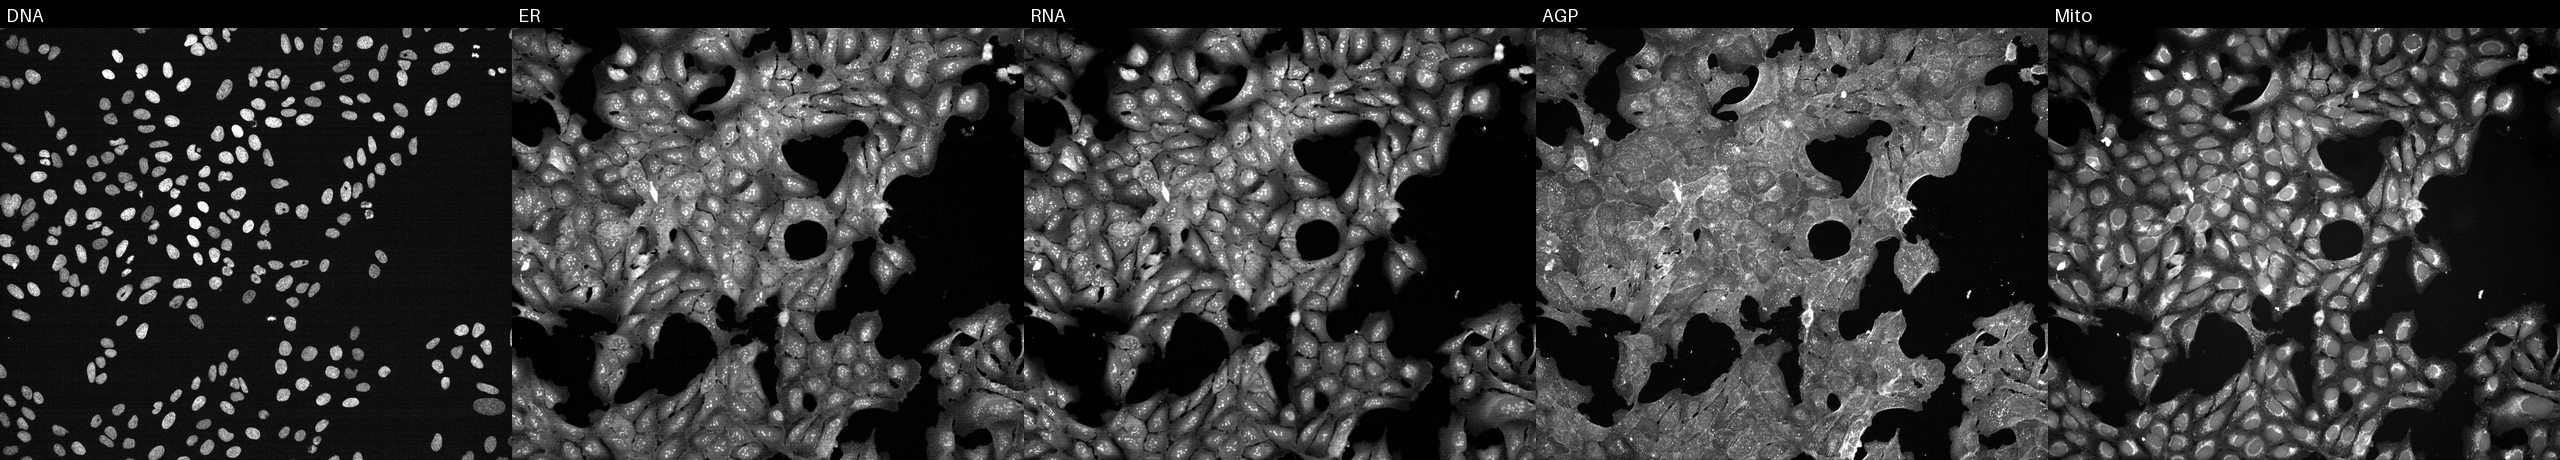
Five-channel Cell Painting image of U2OS cells treated with a small-molecule compound (InChIKey CMSMOCZEIVJLDB-UHFFFAOYSA-N) (JUMP id JCP2022_012146). The five panels, left to right, show DNA (nuclei); ER (endoplasmic reticulum); RNA (nucleoli and cytoplasmic RNA); AGP (actin cytoskeleton, Golgi, and plasma membrane); Mito (mitochondria).